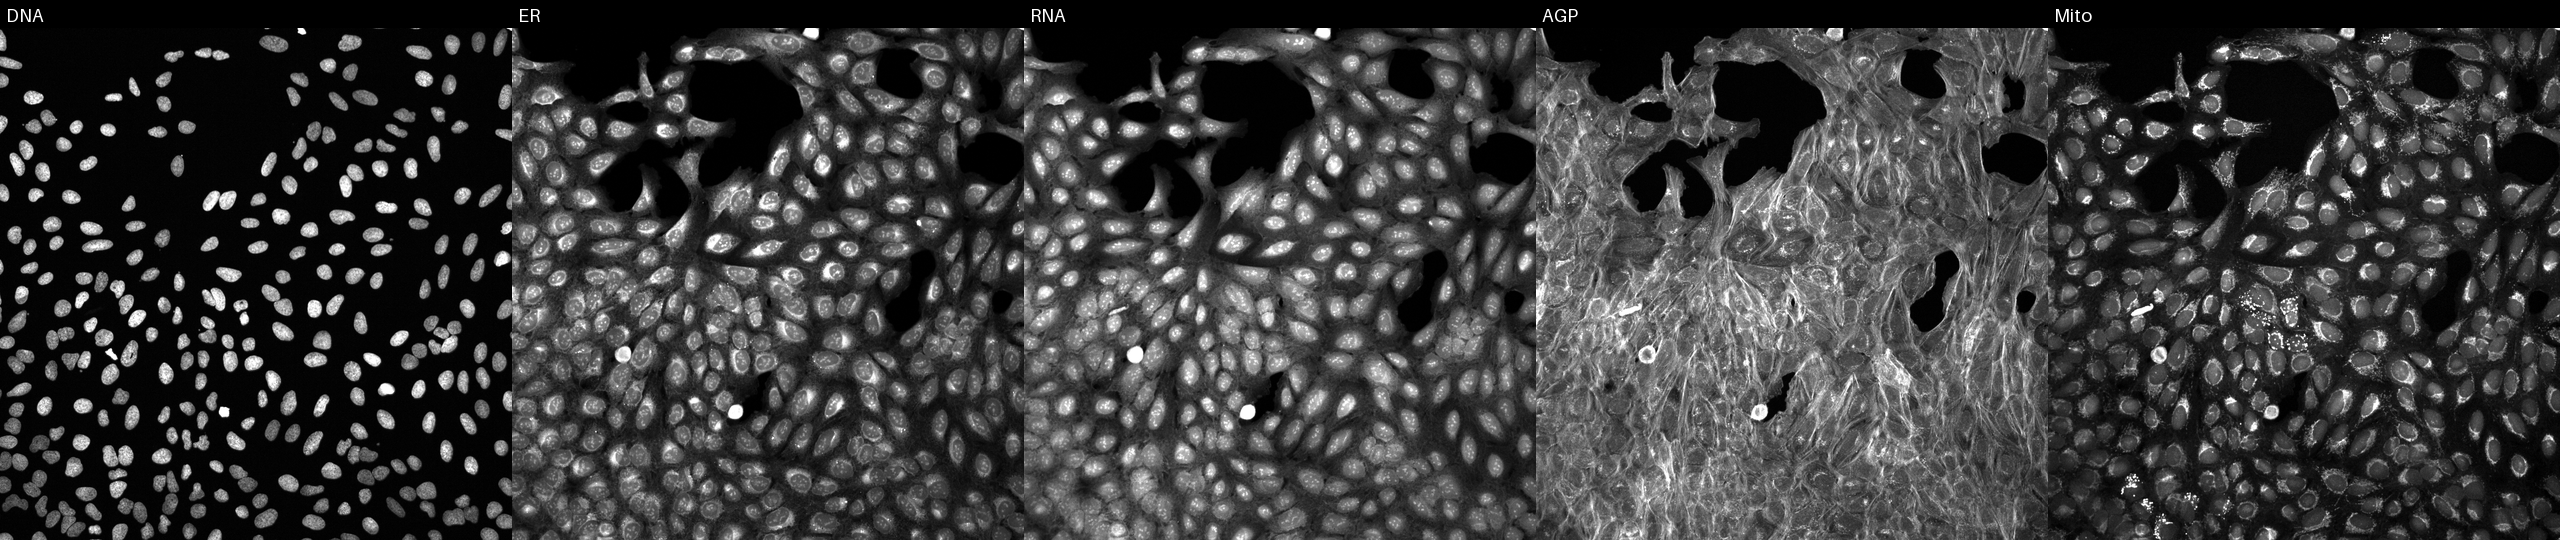
High-content fluorescence microscopy (Cell Painting). Cell line: U2OS. Perturbation: exposed to DMSO alone as a negative control (JUMP id JCP2022_033924). From left to right: DNA (nuclei); ER (endoplasmic reticulum); RNA (nucleoli and cytoplasmic RNA); AGP (actin cytoskeleton, Golgi, and plasma membrane); Mito (mitochondria). Source 6, plate 110000294901, well E18.